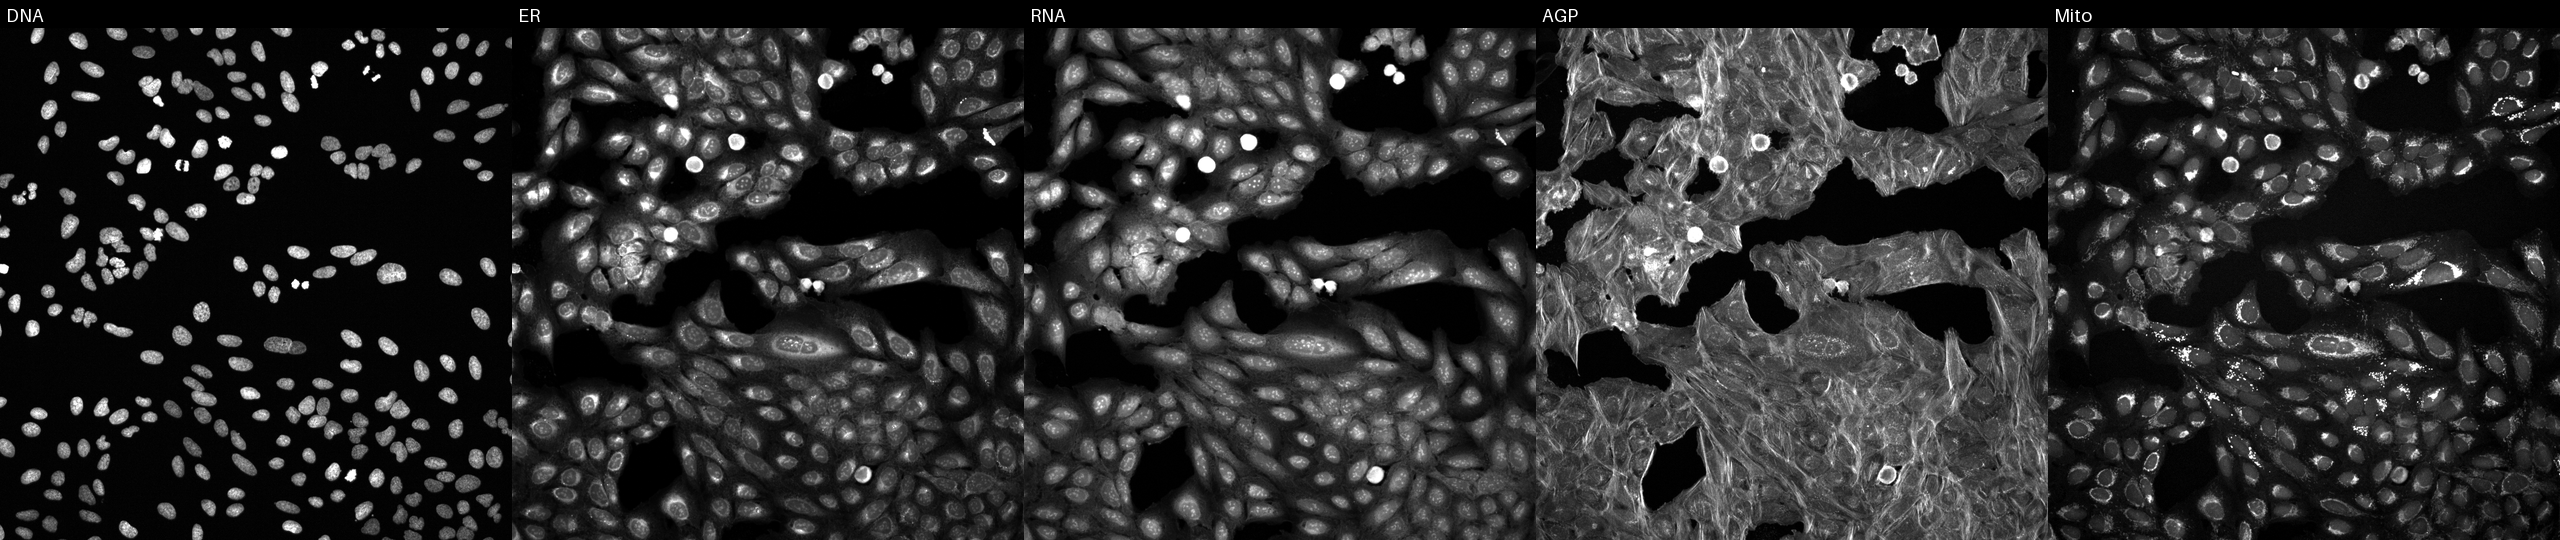
High-content fluorescence microscopy (Cell Painting). Cell line: U2OS. Perturbation: treated with a small-molecule compound (InChIKey BENNXYHRNZQXKZ-UHFFFAOYSA-N) [SMILES: Cc1ccc(-c2cc(CN(C)S(=O)(=O)c3ccccc3)no2)c(C)c1] (JUMP id JCP2022_005815). The five panels, left to right, show DNA (nuclei); ER (endoplasmic reticulum); RNA (nucleoli and cytoplasmic RNA); AGP (actin cytoskeleton, Golgi, and plasma membrane); Mito (mitochondria). Source 6, plate 110000293083, well G07.